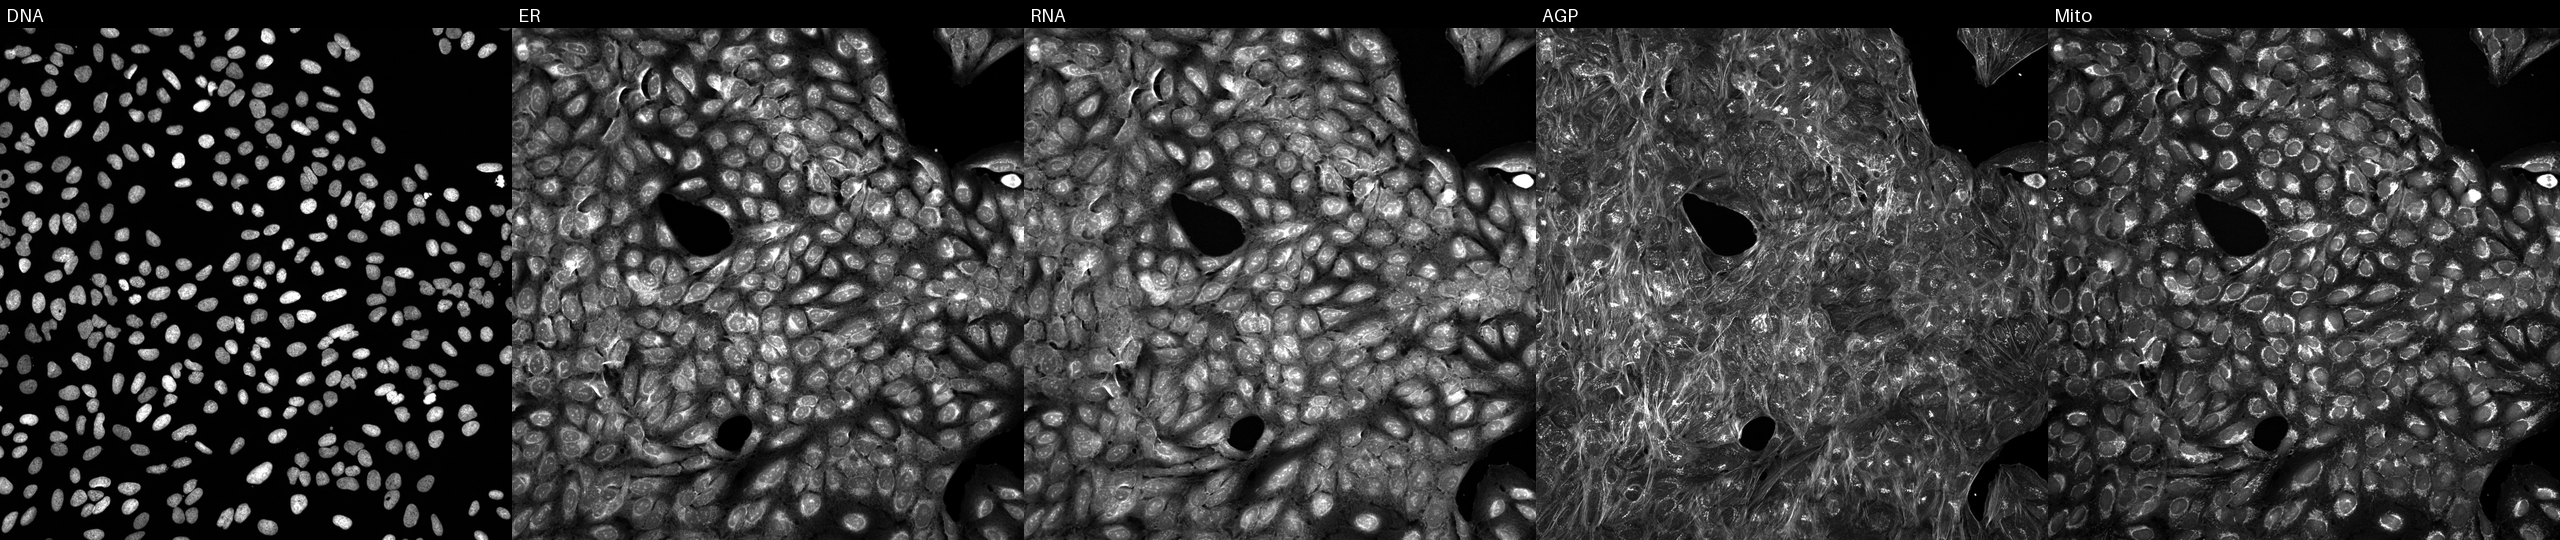
Five-channel Cell Painting image of U2OS cells treated with dexamethasone (positive-control compound) (JUMP id JCP2022_025848). Channels (left→right): Hoechst 33342, concanavalin A, SYTO 14, phalloidin and WGA, MitoTracker. Source 5, plate ACPJUM012, well H24.